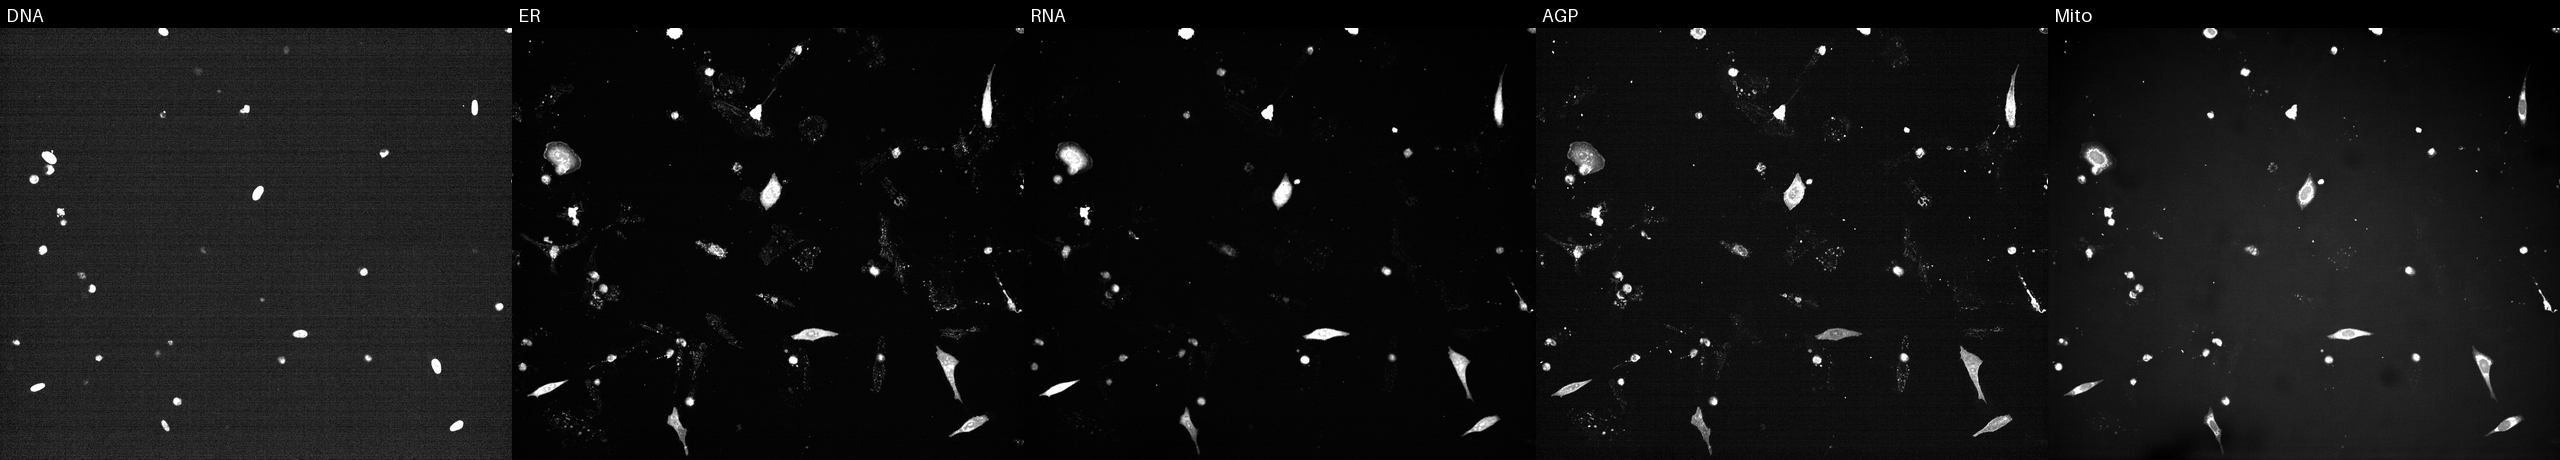
Five-channel Cell Painting image of U2OS cells treated with a small-molecule compound (InChIKey SOOPLNPQGWJZHY-UHFFFAOYSA-N) [SMILES: CCC1=NC(=O)C2CSSCCC=CC(CC(=O)NC(C(C)C)C(=O)N2)OC(=O)C(C(C)C)NC1=O]. Channels (left→right): DNA (nuclei); ER (endoplasmic reticulum); RNA (nucleoli and cytoplasmic RNA); AGP (actin cytoskeleton, Golgi, and plasma membrane); Mito (mitochondria).